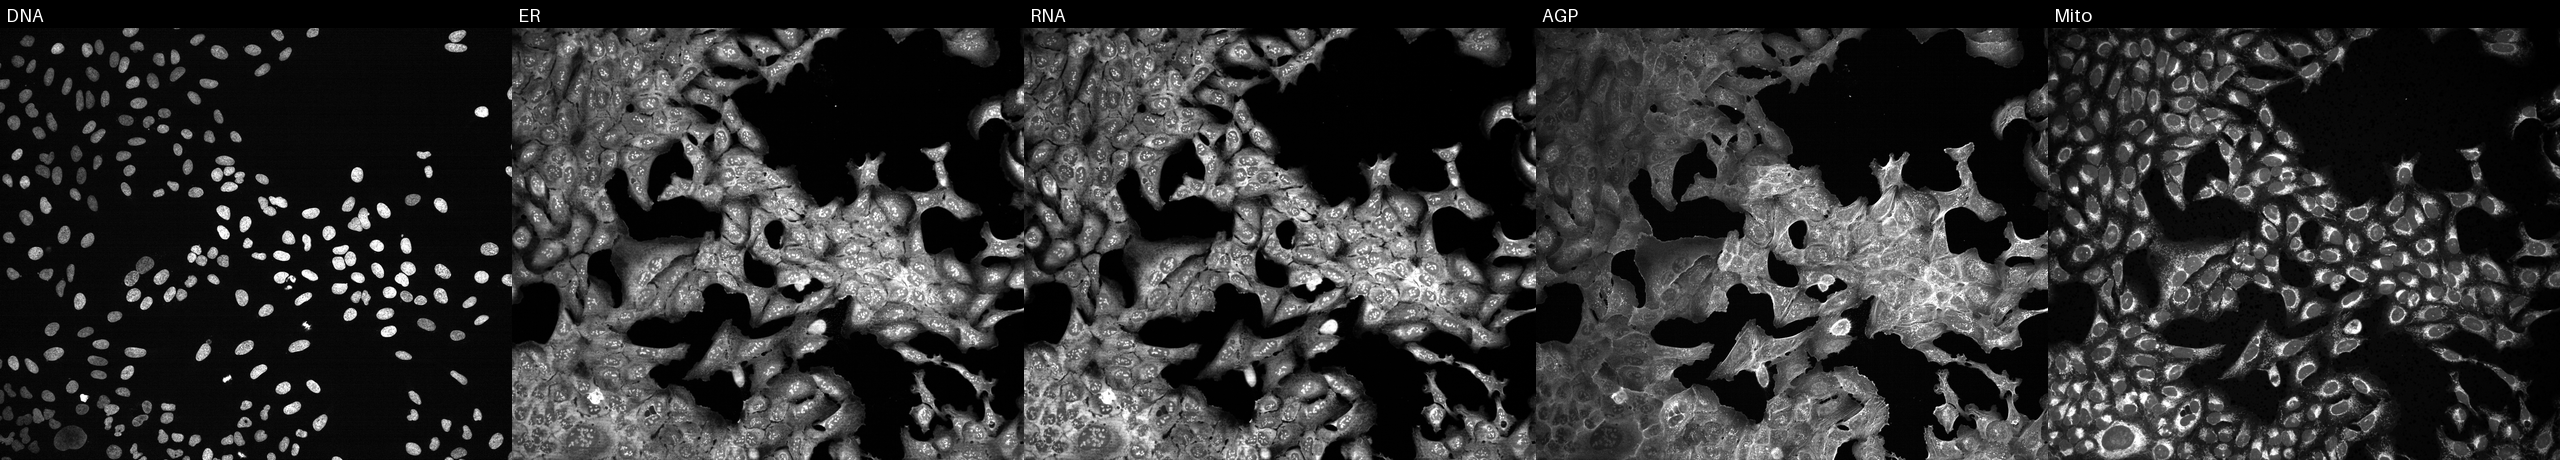
Five-channel Cell Painting image of U2OS cells treated with quinidine (positive-control compound). The five panels, left to right, show DNA, ER, RNA, AGP, and Mito.